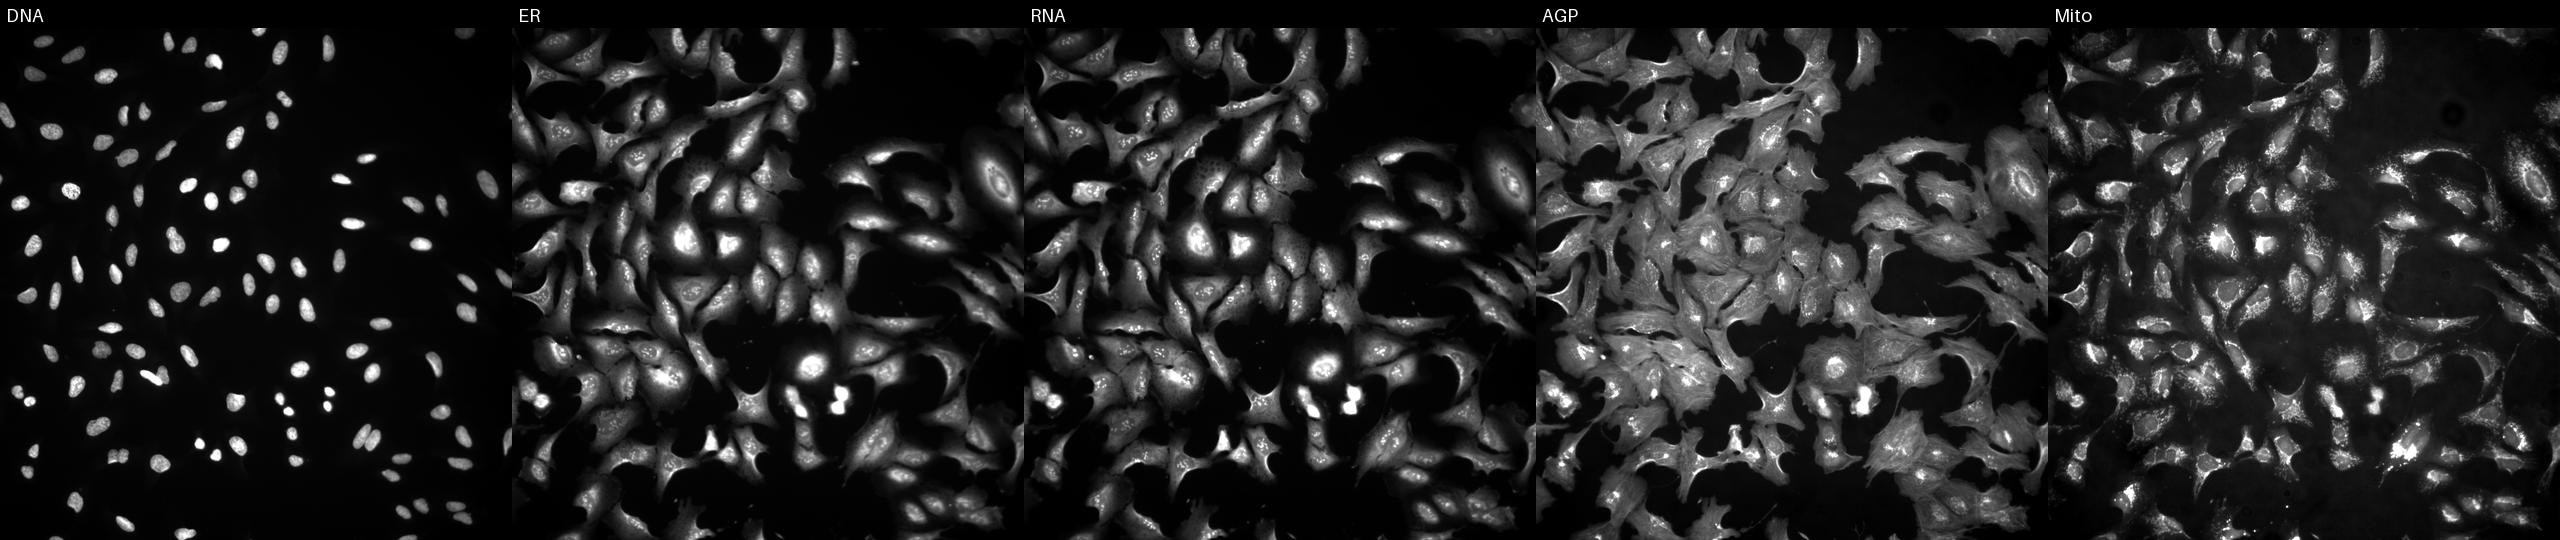
JUMP Cell Painting — ORF plate. U2OS cells overexpressing PSMC2 via ORF transduction. The five panels, left to right, show DNA (nuclei); ER (endoplasmic reticulum); RNA (nucleoli and cytoplasmic RNA); AGP (actin cytoskeleton, Golgi, and plasma membrane); Mito (mitochondria).